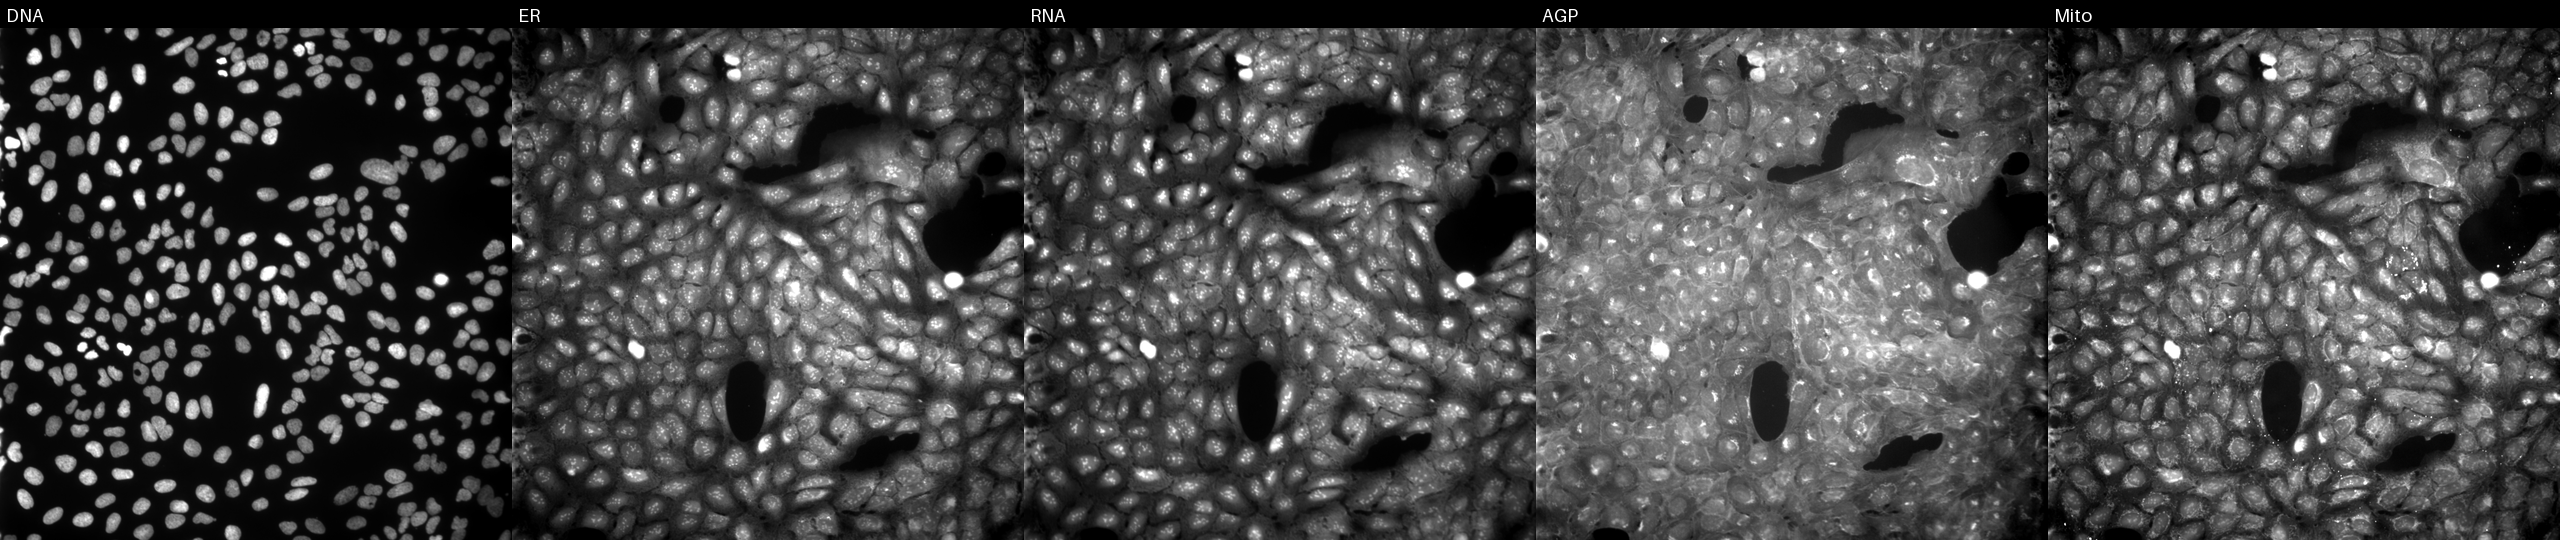
High-content fluorescence microscopy (Cell Painting). Cell line: U2OS. Perturbation: perturbed with a small-molecule compound. From left to right: Hoechst 33342, concanavalin A, SYTO 14, phalloidin and WGA, MitoTracker.